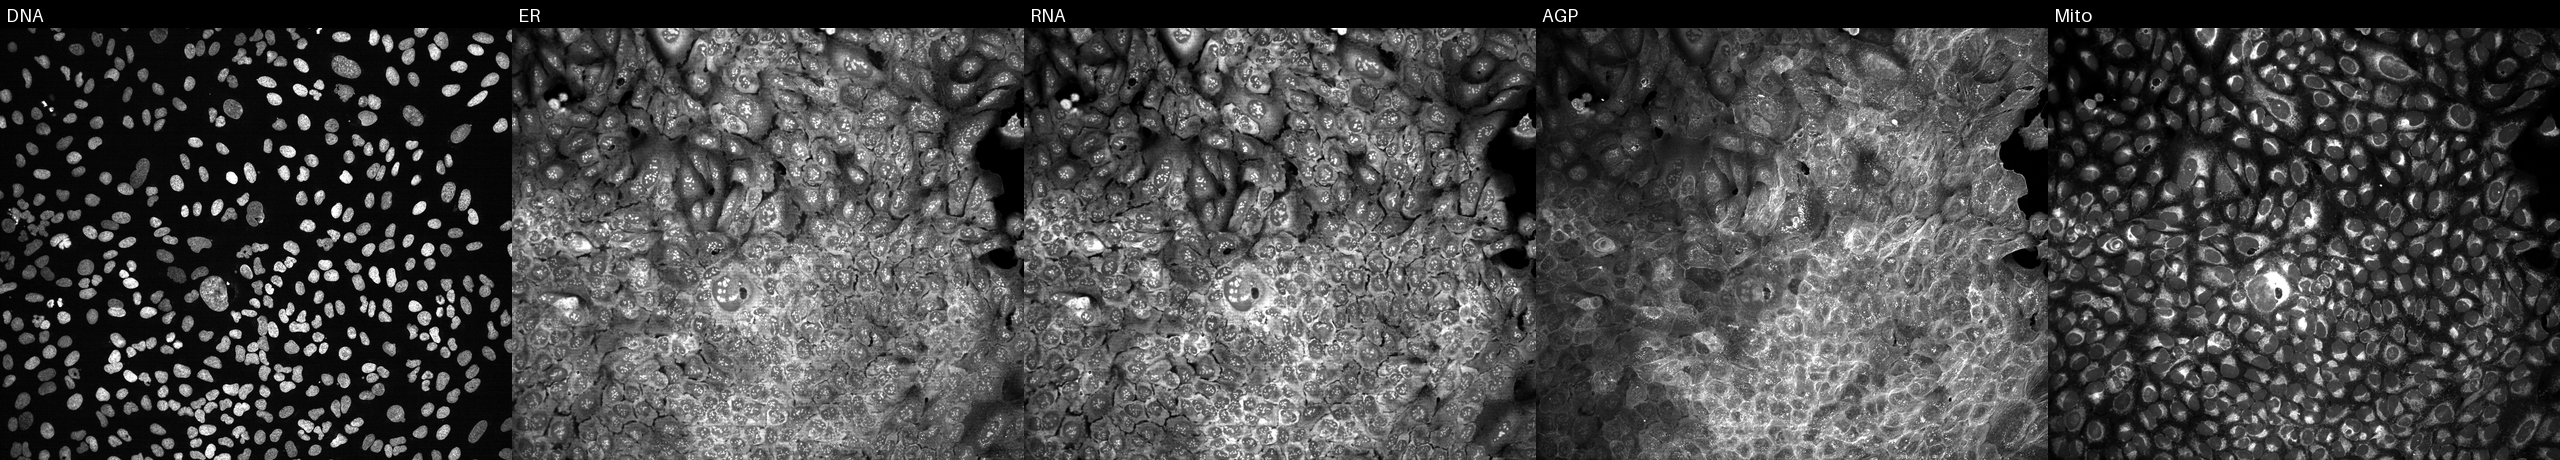
The five panels, left to right, show Hoechst 33342, concanavalin A, SYTO 14, phalloidin and WGA, MitoTracker. U2OS osteosarcoma cells with TPP2 knocked out by CRISPR. Cell Painting assay, JUMP-CP dataset.